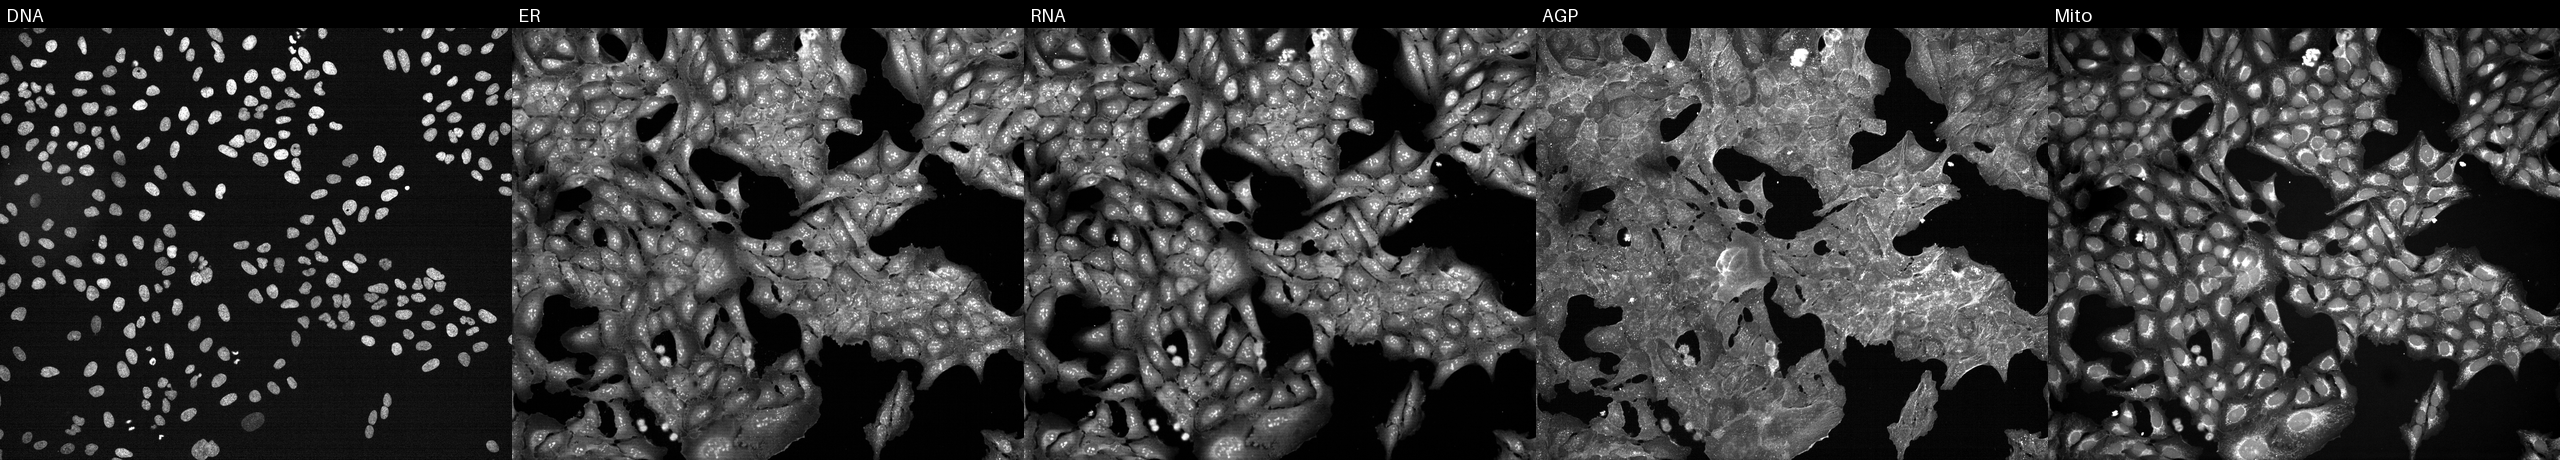
Five-channel Cell Painting image of U2OS cells perturbed with a small-molecule compound [SMILES: CCCCOc1cc(CC2CNC(=O)N2)ccc1OC]. The five panels, left to right, show DNA, ER, RNA, AGP, and Mito.